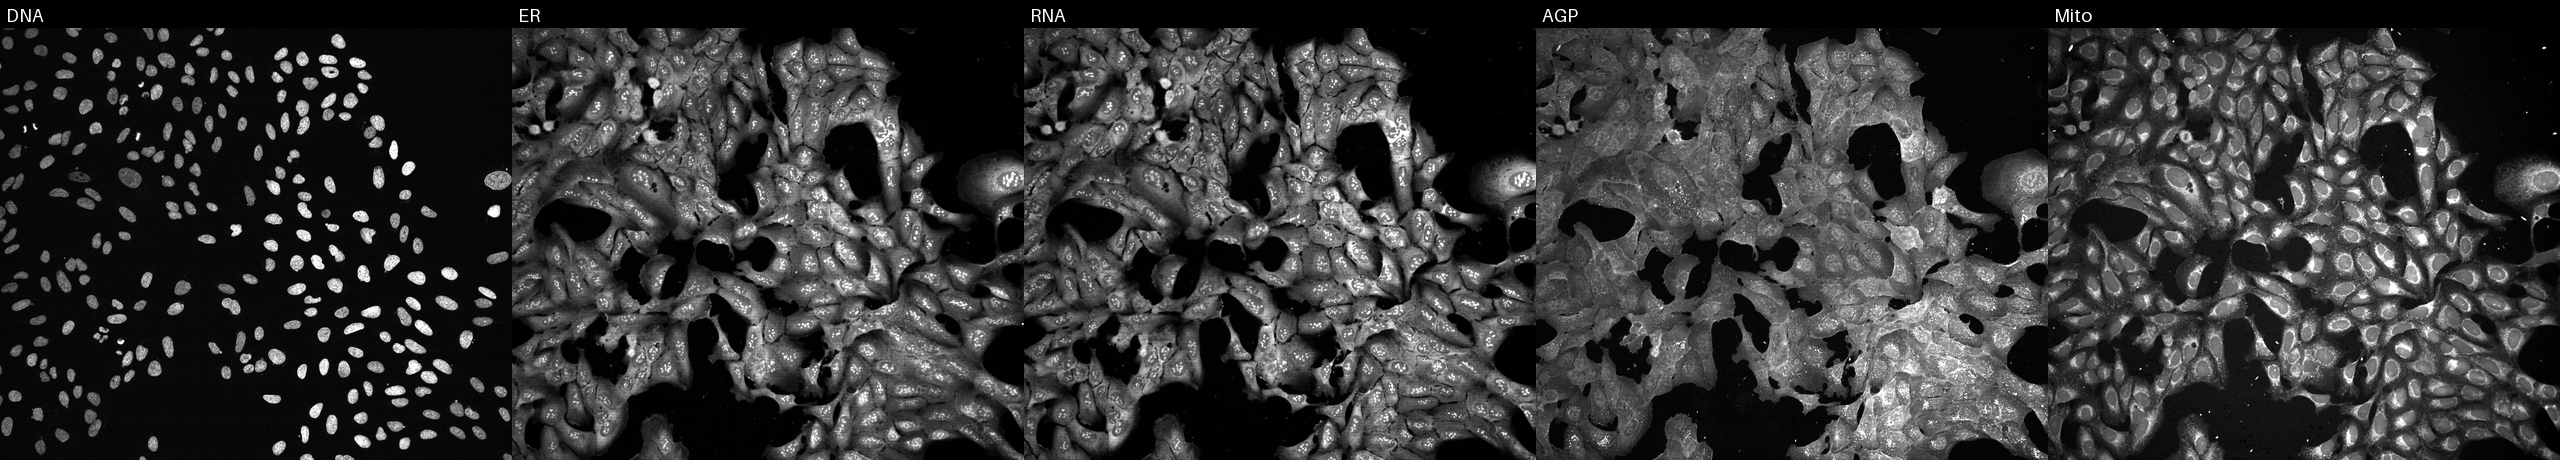
This image strip shows the five Cell Painting channels for a single field of U2OS cells CRISPR-edited to disrupt ABHD4 (JUMP id JCP2022_800078). From left to right: DNA, ER, RNA, AGP, and Mito.